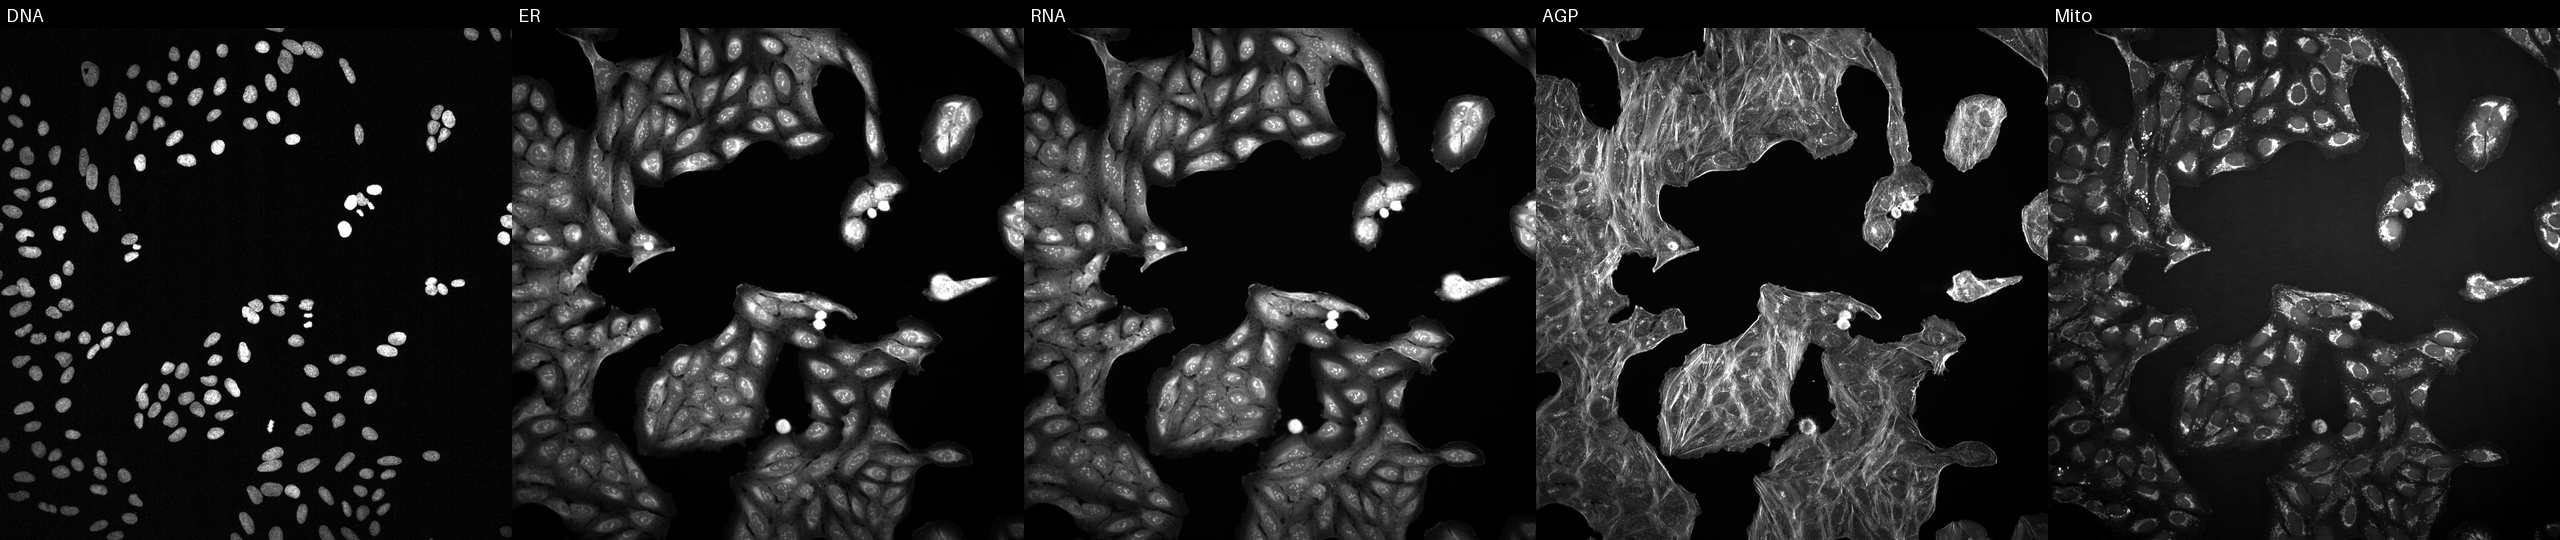
U2OS cells, Cell Painting assay, treated with a small-molecule compound (InChIKey ZZZRUAITSXLWBH-UHFFFAOYSA-N) [SMILES: CN(C)c1ccc(O)c2c1CC1CC3C(N(C)C)C(=O)C(C(N)=O)C(=O)C3(O)C(=O)C1C2=O]. From left to right: DNA, ER, RNA, AGP, and Mito. Each panel is percentile-stretched 16-bit fluorescence.